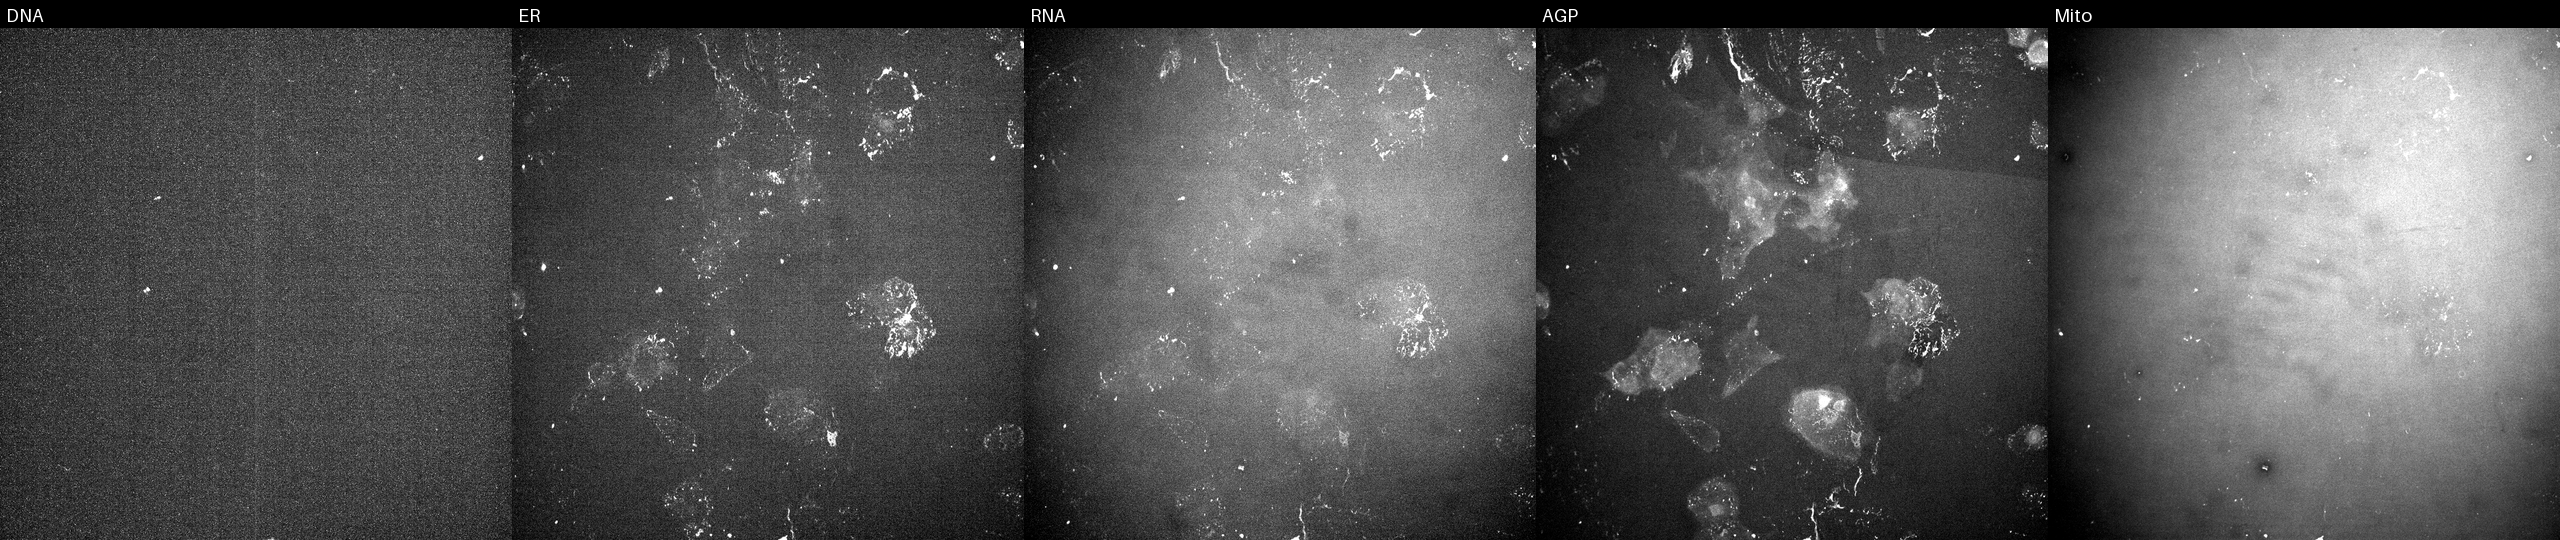
This image strip shows the five Cell Painting channels for a single field of U2OS cells exposed to a small-molecule compound (InChIKey XUZQTIZWMHMWOC-UHFFFAOYSA-N). Panels show, left to right, DNA (nuclei); ER (endoplasmic reticulum); RNA (nucleoli and cytoplasmic RNA); AGP (actin cytoskeleton, Golgi, and plasma membrane); Mito (mitochondria).